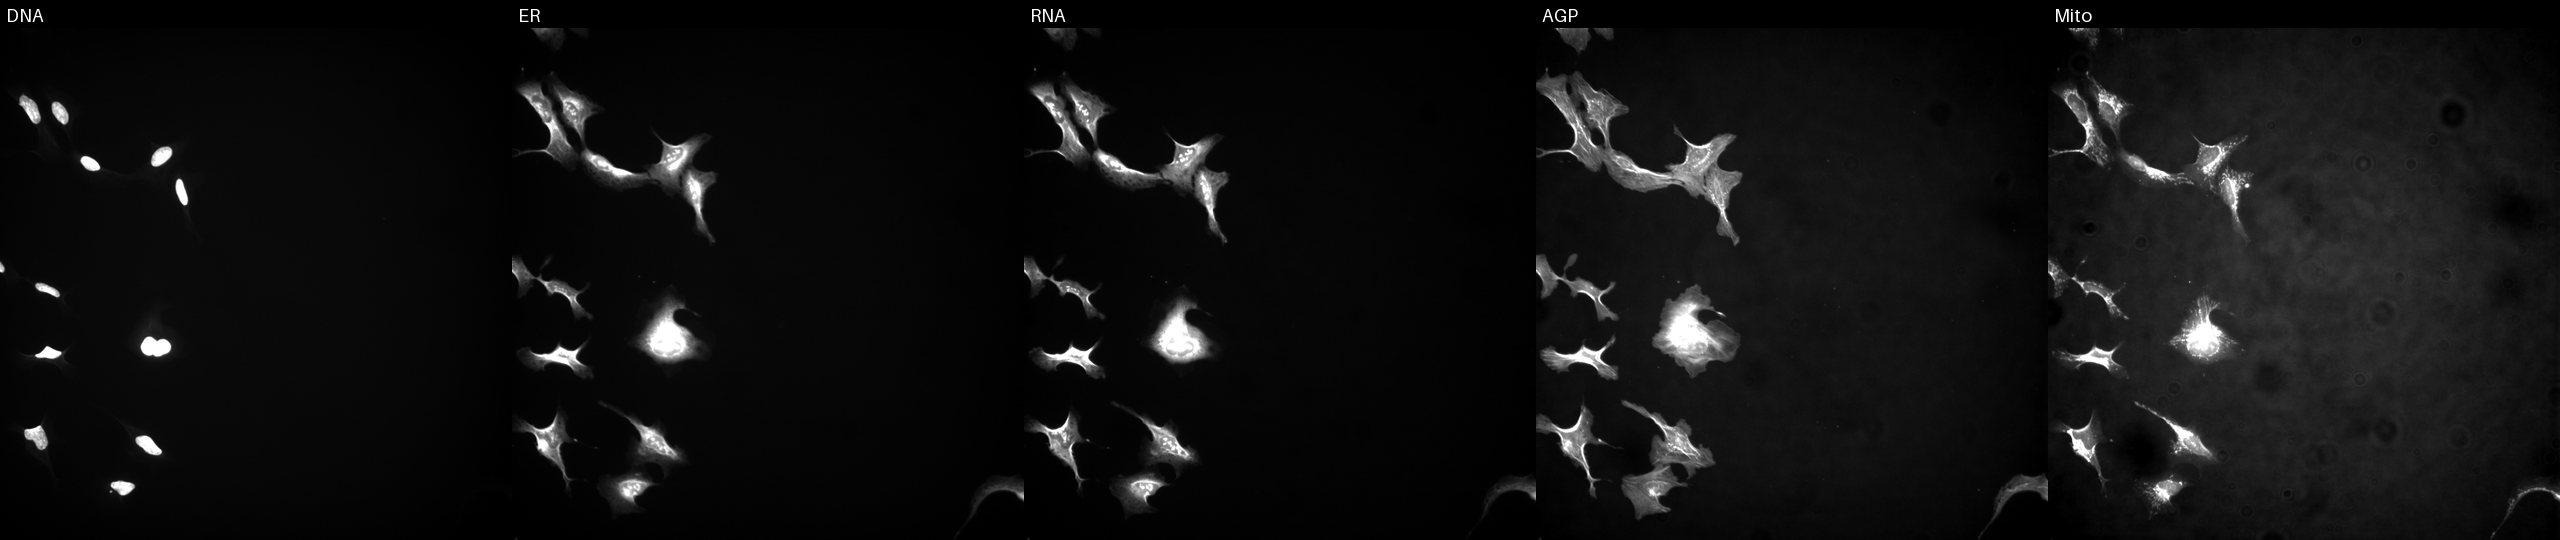
This image strip shows the five Cell Painting channels for a single field of U2OS cells overexpressing CYP4A22 via ORF transduction. The five panels, left to right, show Hoechst 33342, concanavalin A, SYTO 14, phalloidin and WGA, MitoTracker. Source 4, plate BR00124784, well L16.